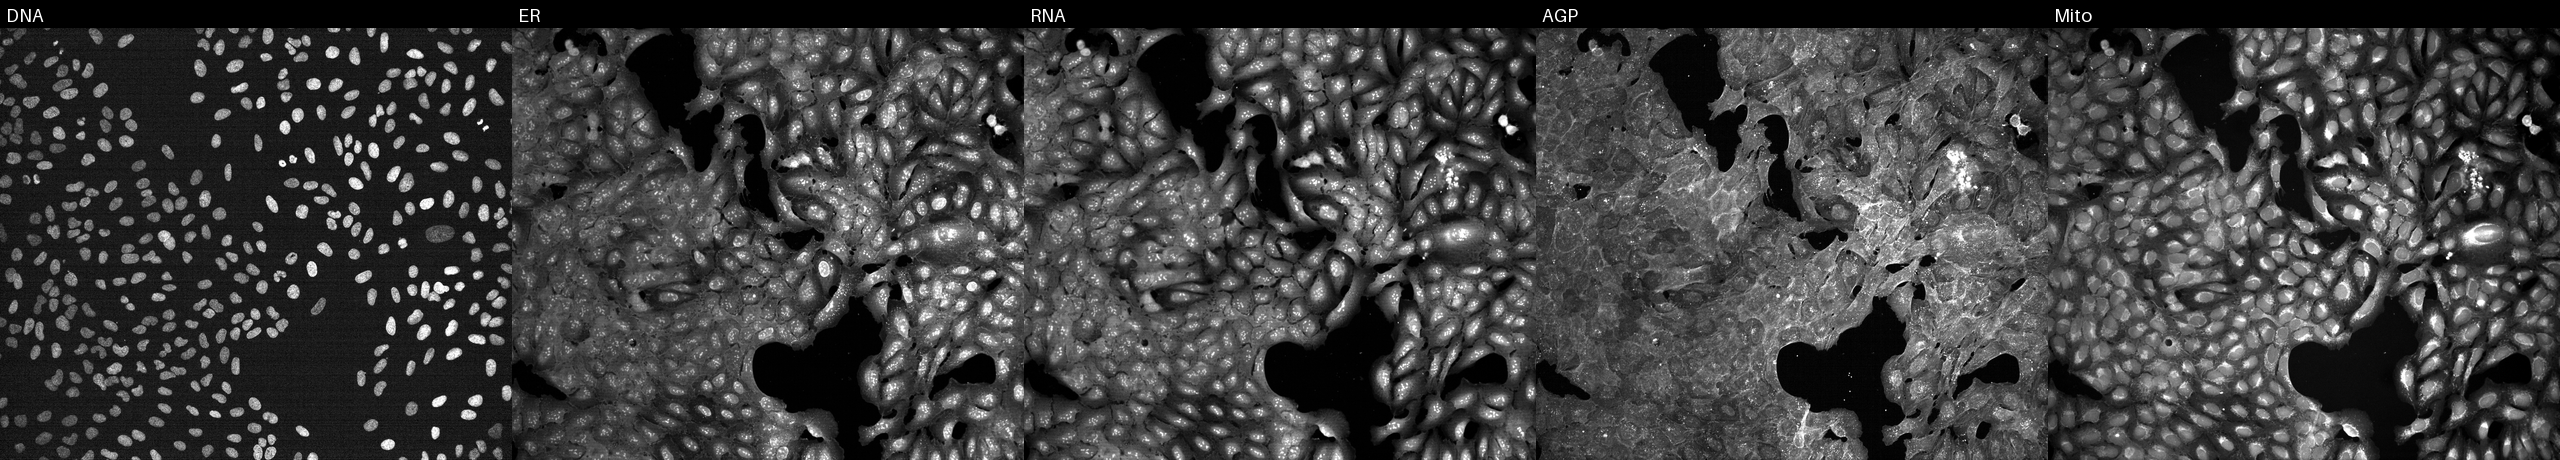
Channels (left→right): DNA (nuclei); ER (endoplasmic reticulum); RNA (nucleoli and cytoplasmic RNA); AGP (actin cytoskeleton, Golgi, and plasma membrane); Mito (mitochondria). U2OS osteosarcoma cells exposed to DMSO alone as a negative control (JUMP id JCP2022_033924). Cell Painting assay, JUMP-CP dataset. Source 7, plate CP1-SC1-25, well F05.